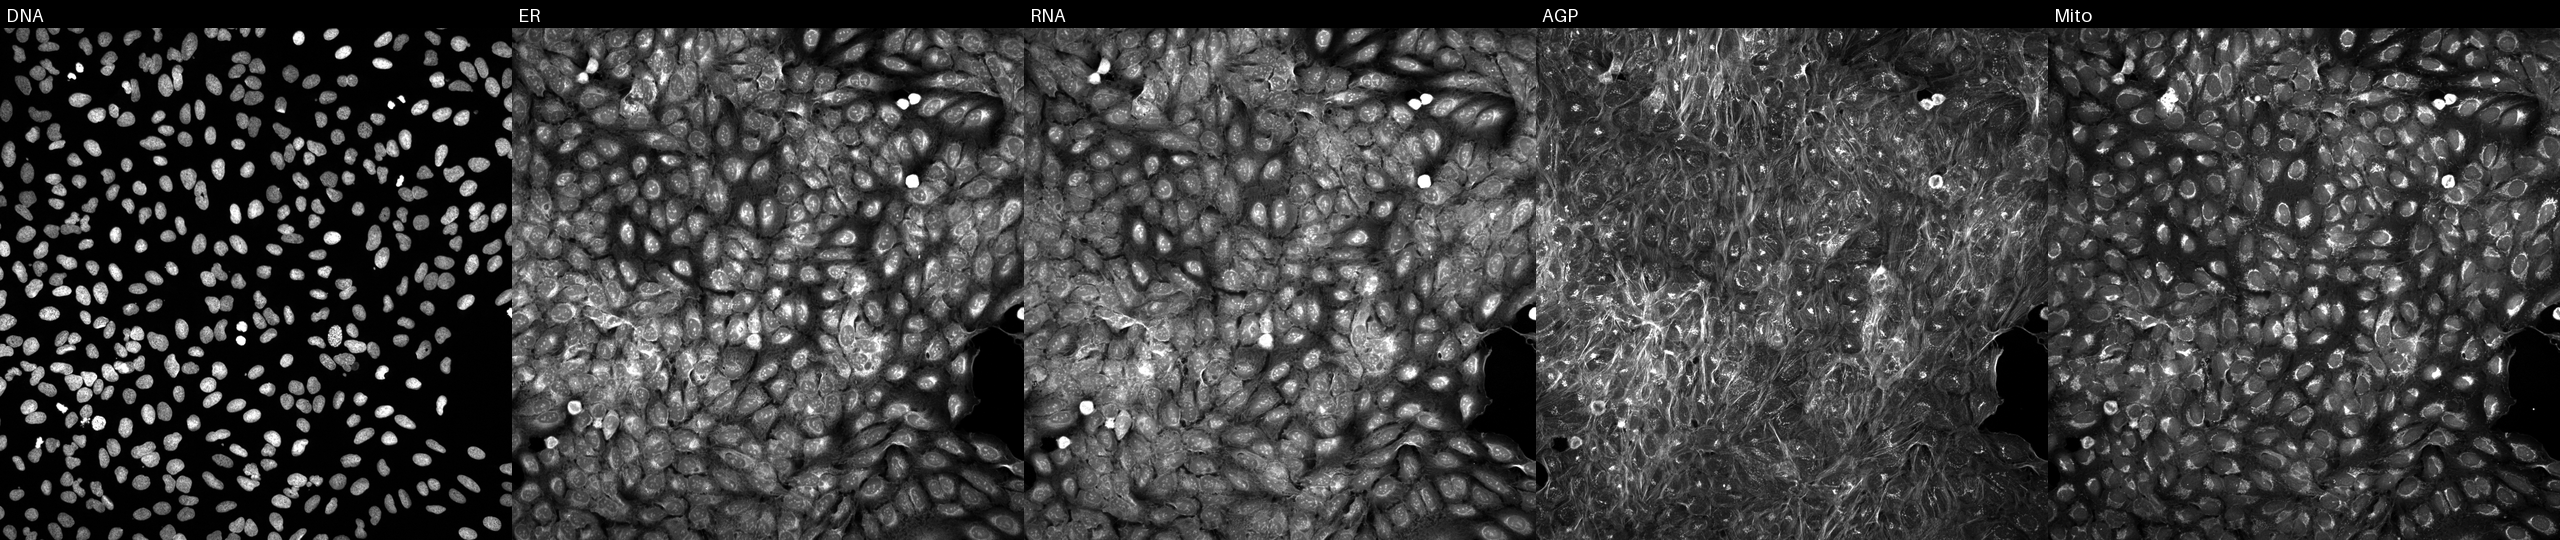
JUMP Cell Painting — TARGET2 plate. U2OS cells treated with a small-molecule compound (InChIKey QUGDTMONBLMLLD-UHFFFAOYSA-N). Panels show, left to right, DNA (nuclei); ER (endoplasmic reticulum); RNA (nucleoli and cytoplasmic RNA); AGP (actin cytoskeleton, Golgi, and plasma membrane); Mito (mitochondria).